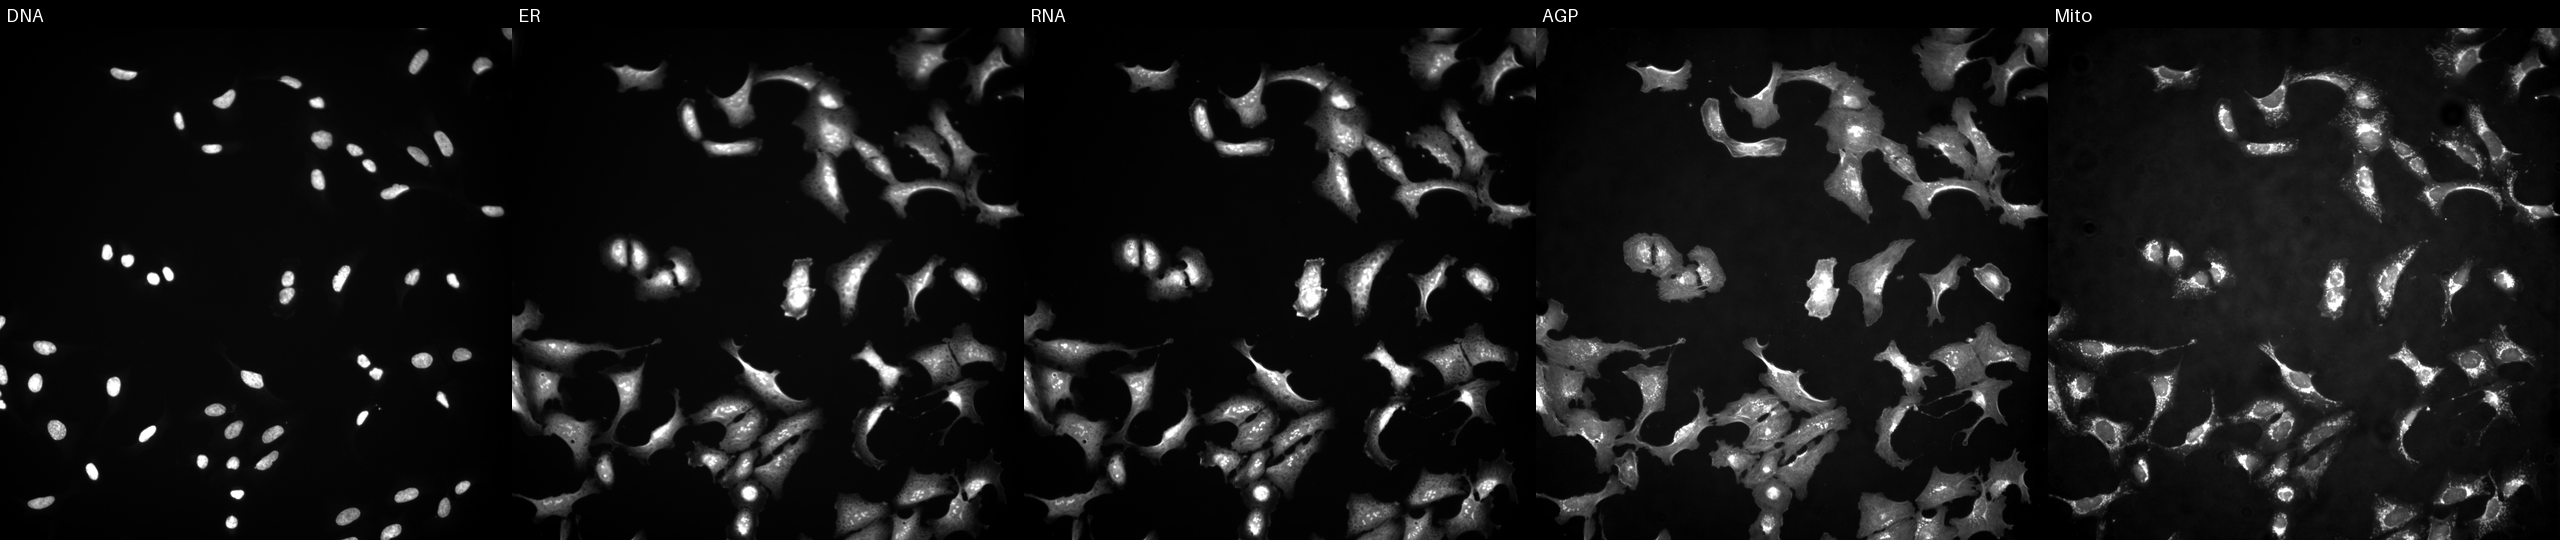
U2OS cells, Cell Painting assay, with EPAS1 overexpressed (ORF) (JUMP id JCP2022_914409). Channels (left→right): Hoechst 33342, concanavalin A, SYTO 14, phalloidin and WGA, MitoTracker. Each panel is percentile-stretched 16-bit fluorescence. Source 4, plate BR00117035, well D09.